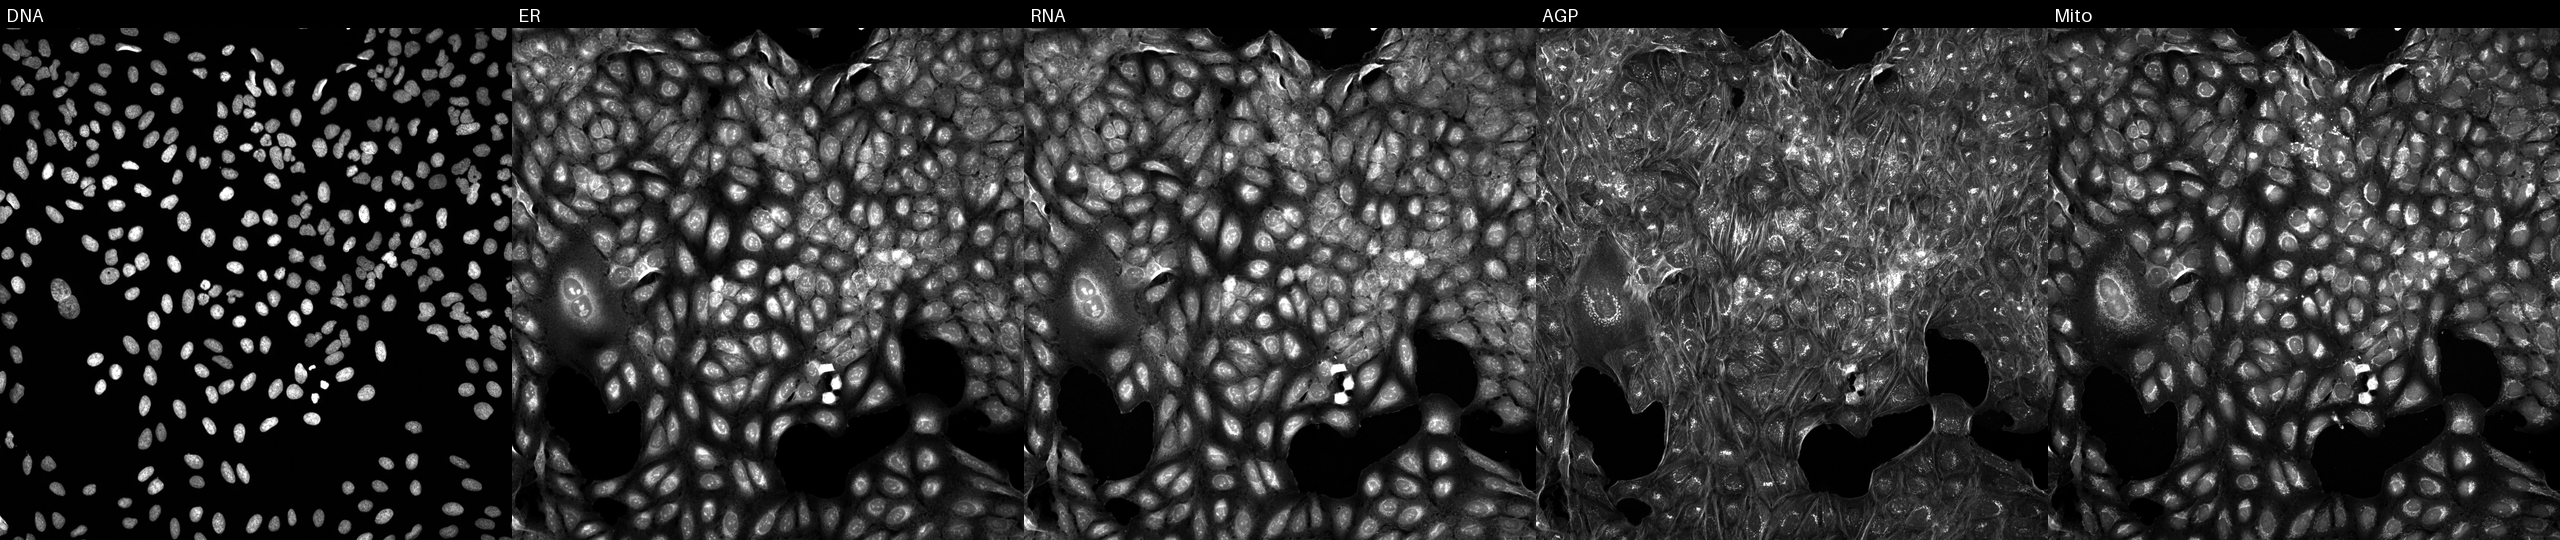
This image strip shows the five Cell Painting channels for a single field of U2OS cells exposed to a small-molecule compound (InChIKey HKOTYAKEPYZKHN-UHFFFAOYSA-N). From left to right: DNA, ER, RNA, AGP, and Mito. Source 5, plate APTJUM105, well G20.